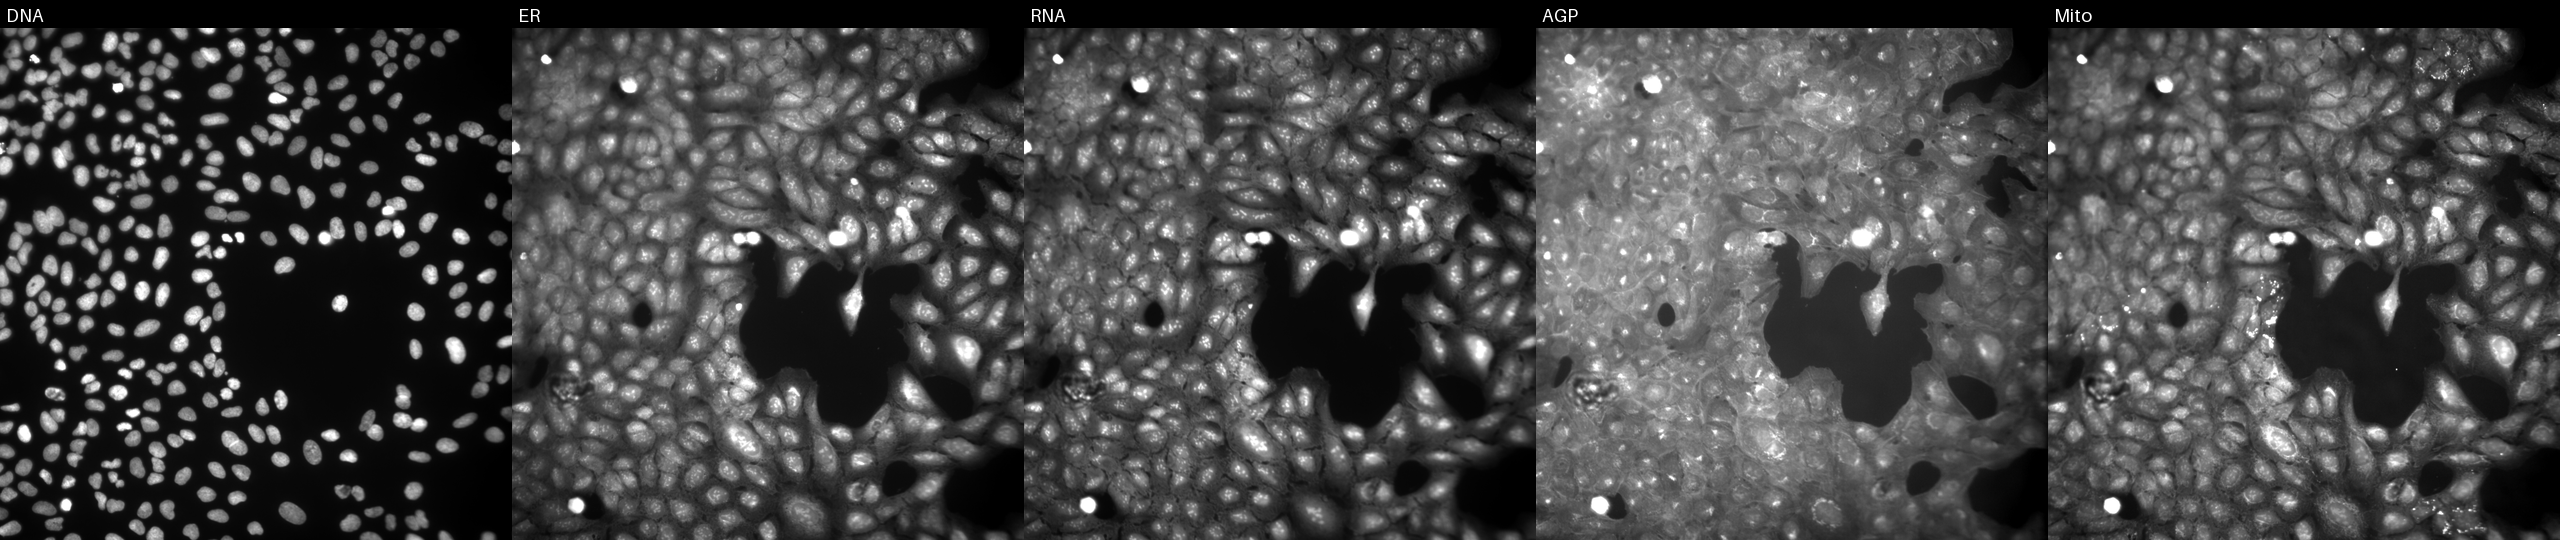
Panels show, left to right, DNA, ER, RNA, AGP, and Mito. U2OS osteosarcoma cells exposed to a small-molecule compound (InChIKey MIHZLEPVLWHWLR-UHFFFAOYSA-N). Cell Painting assay, JUMP-CP dataset. Source 9, plate GR00003381, well V46.